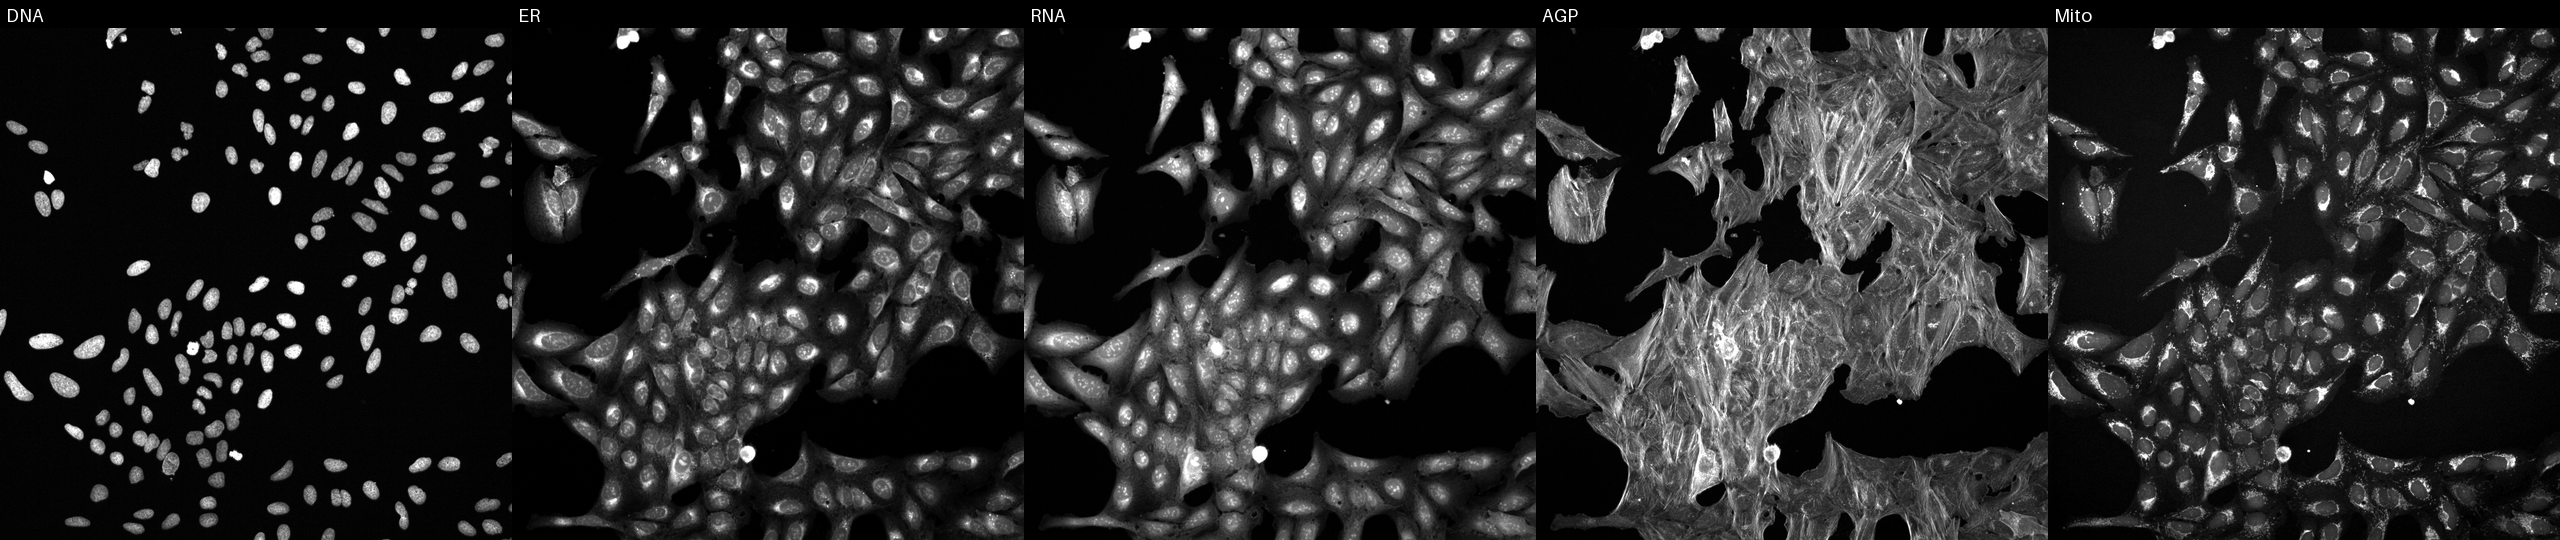
JUMP Cell Painting — TARGET2 plate. U2OS cells perturbed with a small-molecule compound [SMILES: c1cc(OCCN2CCCCC2)cc(-c2[nH]nc3ccc(-c4nc[nH]n4)cc23)c1] (JUMP id JCP2022_102936). Channels (left→right): DNA, ER, RNA, AGP, and Mito. Source 6, plate 110000293081, well H13.